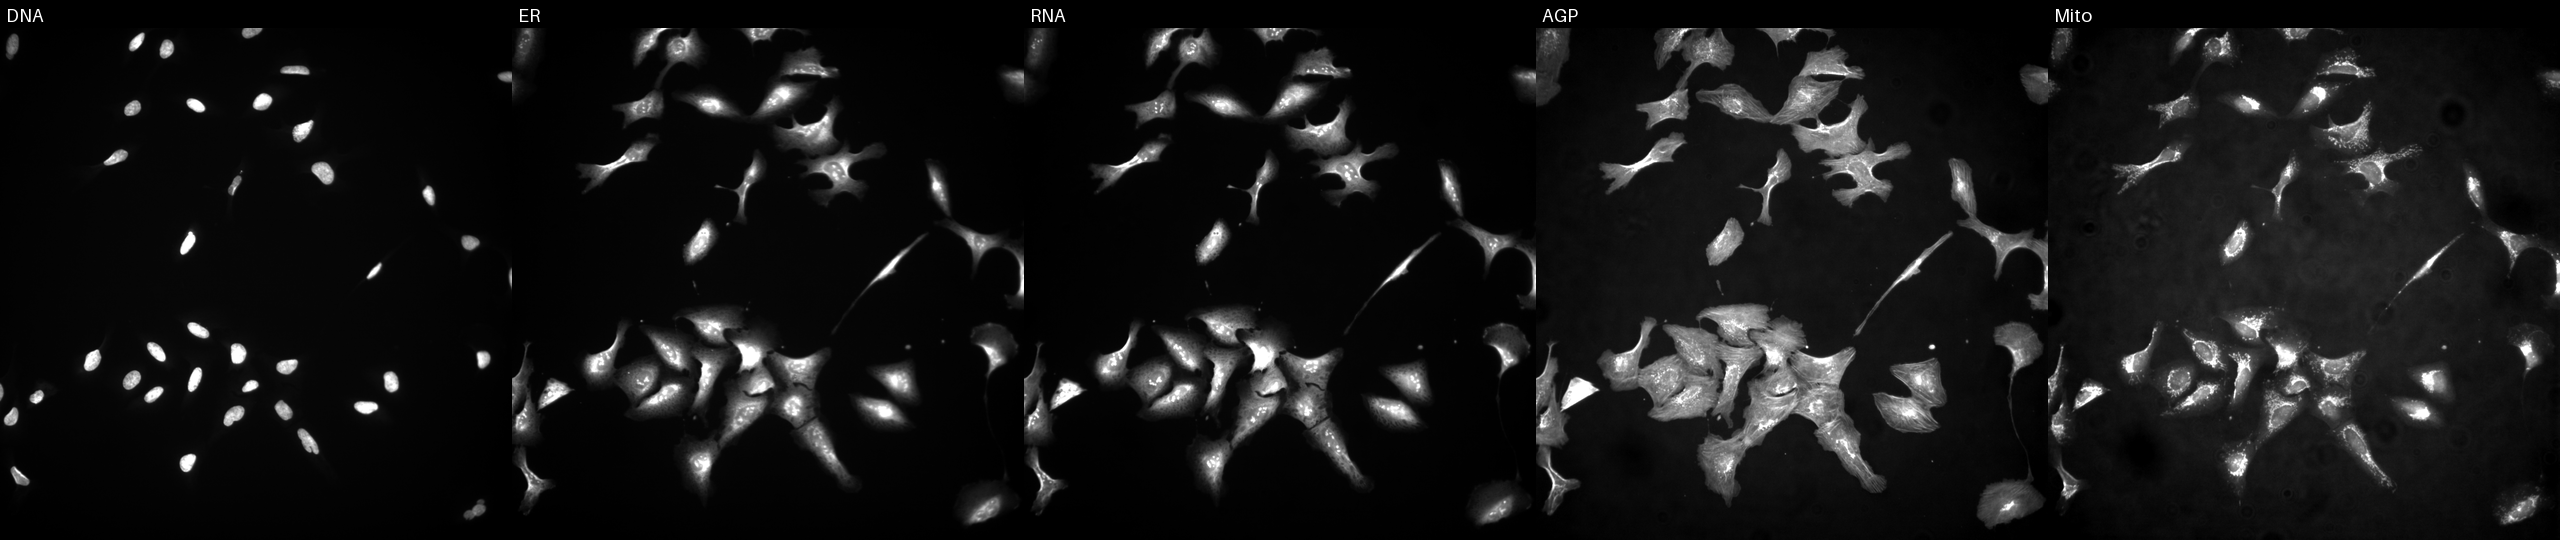
High-content fluorescence microscopy (Cell Painting). Cell line: U2OS. Perturbation: expressing BFP (ORF negative control) (JUMP id JCP2022_915128). From left to right: DNA (nuclei); ER (endoplasmic reticulum); RNA (nucleoli and cytoplasmic RNA); AGP (actin cytoskeleton, Golgi, and plasma membrane); Mito (mitochondria).